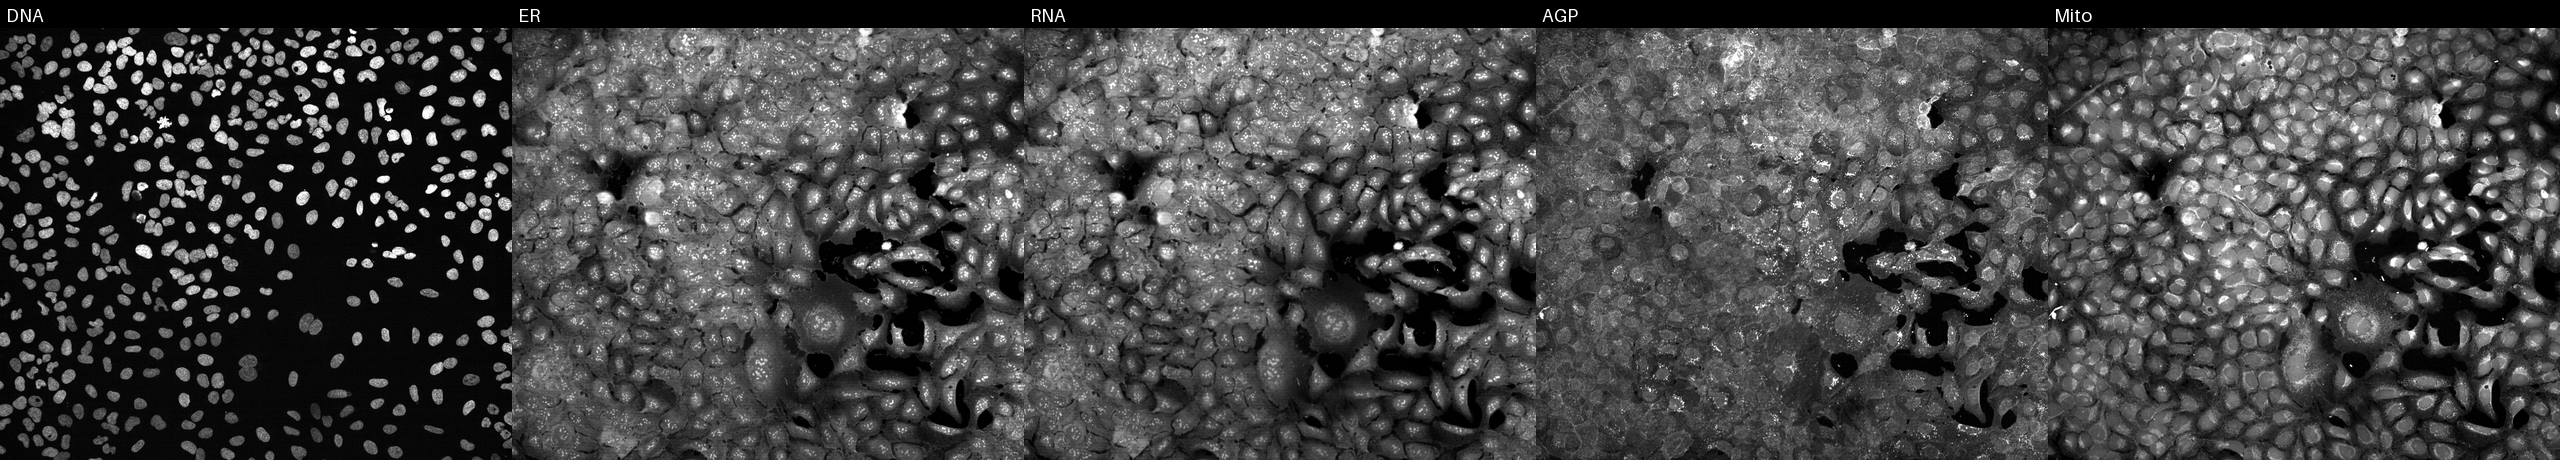
Five-channel Cell Painting image of U2OS cells with CHSY1 knocked out by CRISPR (JUMP id JCP2022_801341). The five panels, left to right, show DNA, ER, RNA, AGP, and Mito.